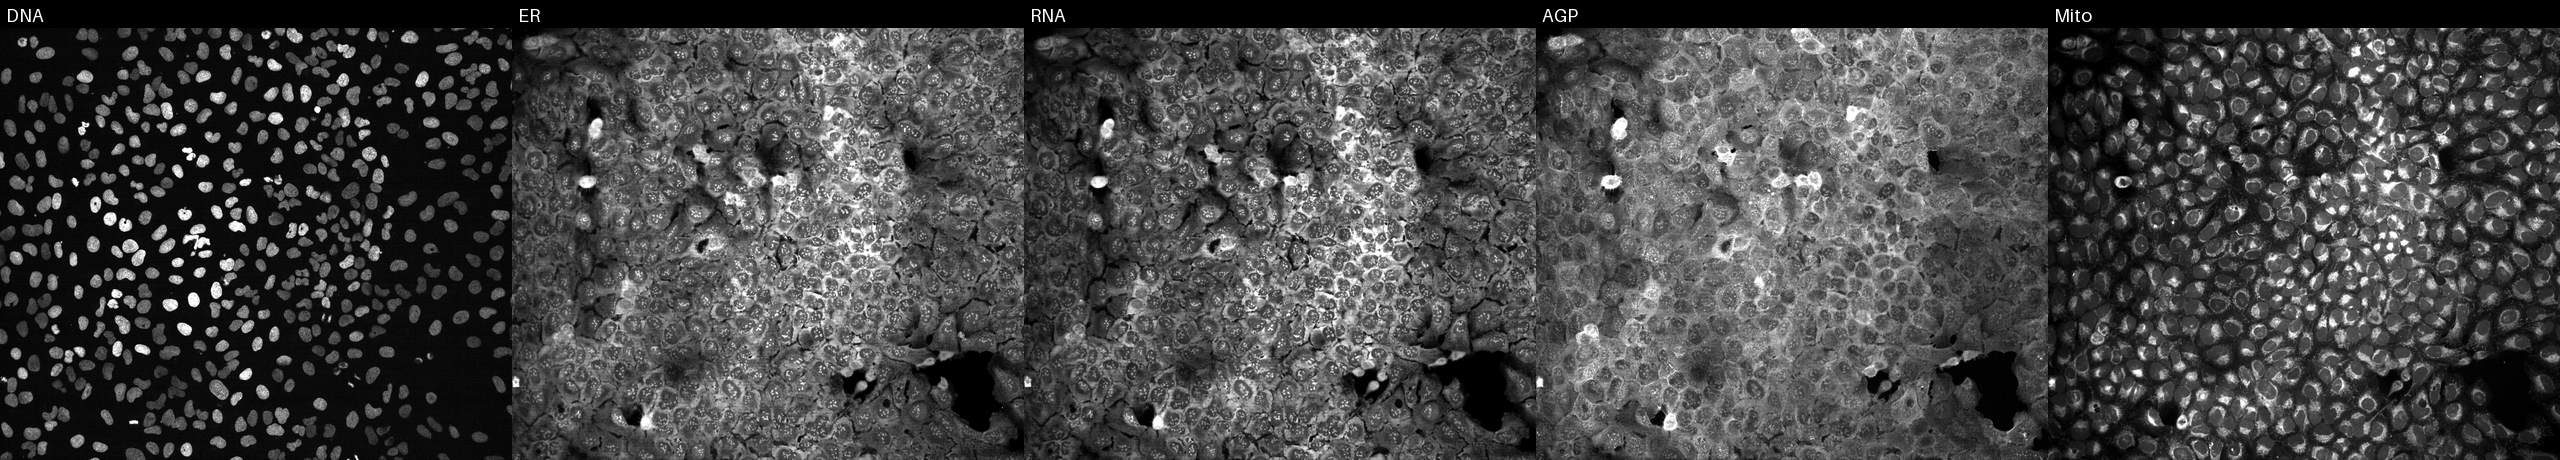
JUMP Cell Painting — CRISPR plate. U2OS cells following CRISPR knockout of LGALS12 (JUMP id JCP2022_803810). The five panels, left to right, show Hoechst 33342, concanavalin A, SYTO 14, phalloidin and WGA, MitoTracker. Source 13, plate CP-CC9-R3-02, well L18.